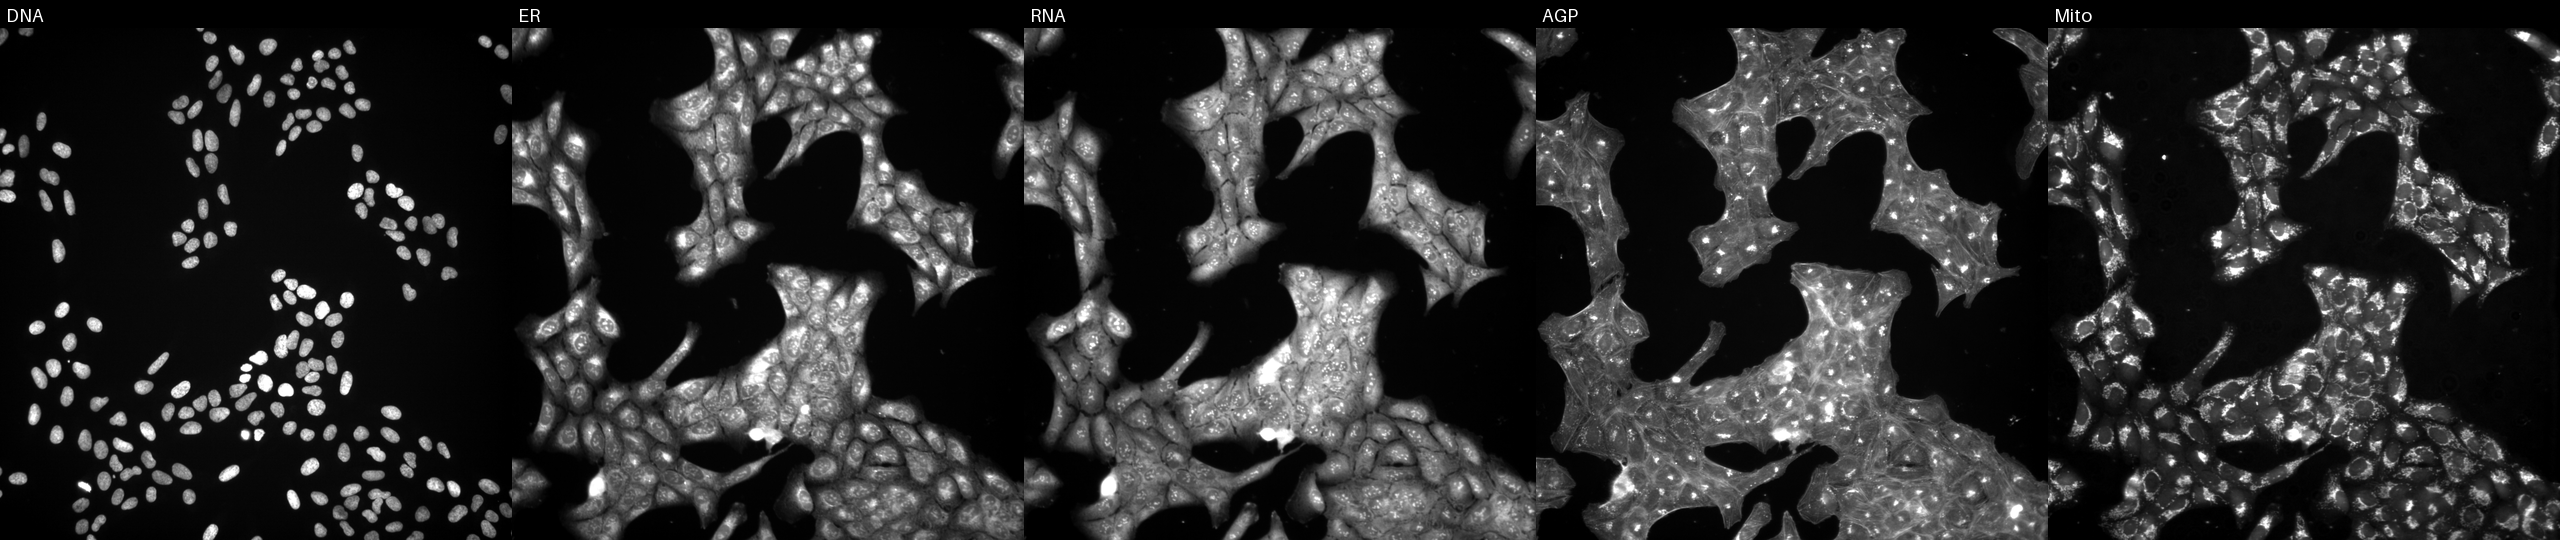
High-content fluorescence microscopy (Cell Painting). Cell line: U2OS. Perturbation: perturbed with a small-molecule compound (InChIKey NIOKPYGYASQXRY-UHFFFAOYSA-N). Channels (left→right): DNA (nuclei); ER (endoplasmic reticulum); RNA (nucleoli and cytoplasmic RNA); AGP (actin cytoskeleton, Golgi, and plasma membrane); Mito (mitochondria). Source 3, plate BR5867b3, well O18.